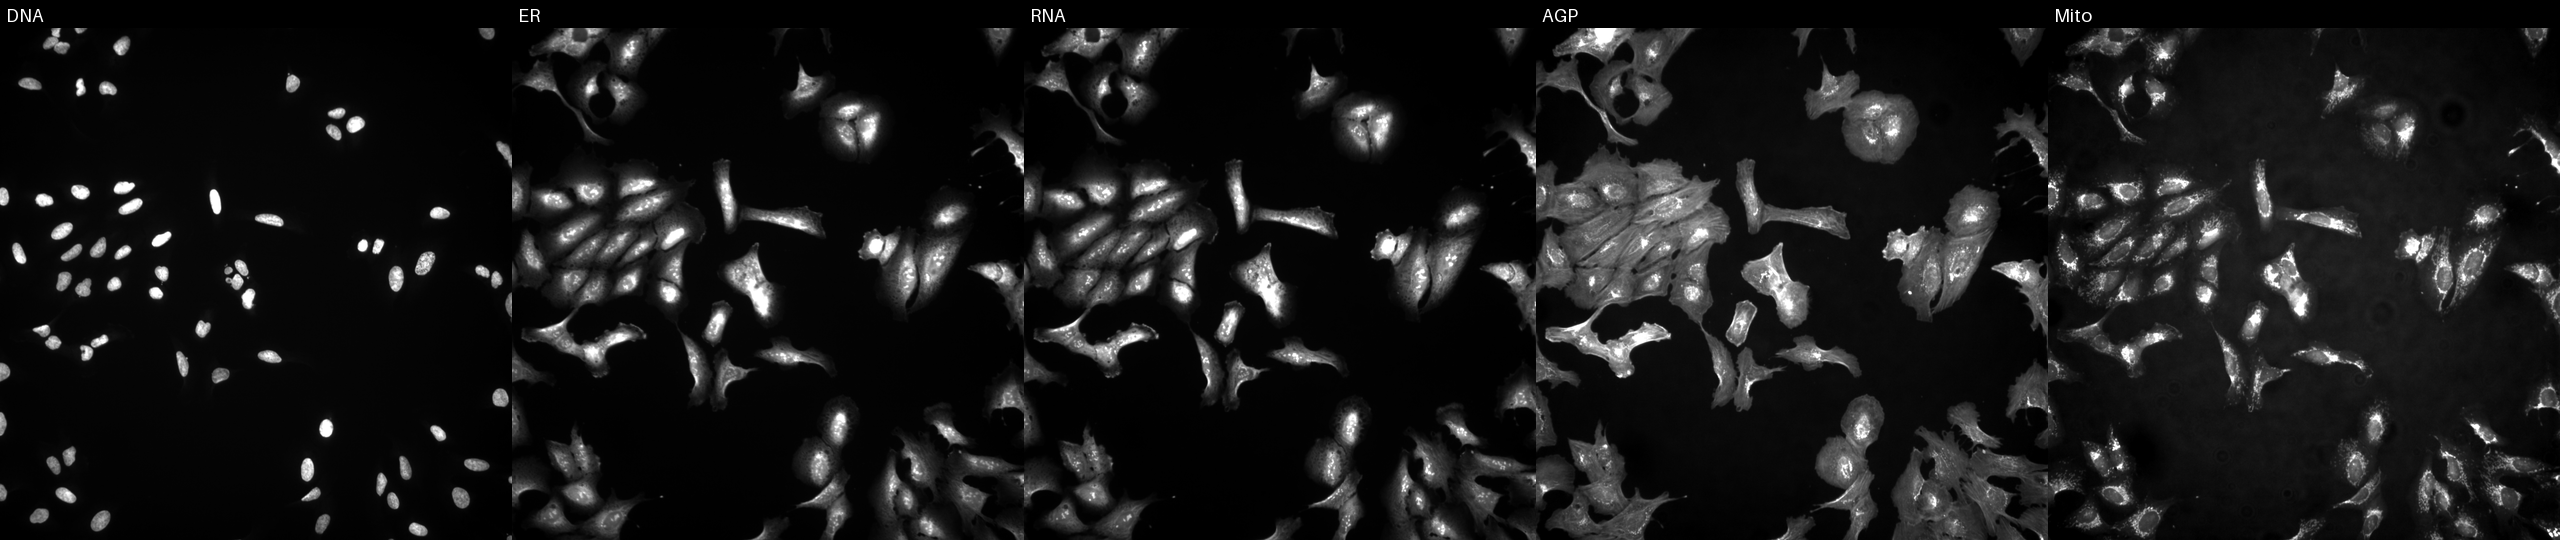
High-content fluorescence microscopy (Cell Painting). Cell line: U2OS. Perturbation: overexpressing NDST2 via ORF transduction (JUMP id JCP2022_901811). From left to right: DNA (nuclei); ER (endoplasmic reticulum); RNA (nucleoli and cytoplasmic RNA); AGP (actin cytoskeleton, Golgi, and plasma membrane); Mito (mitochondria).